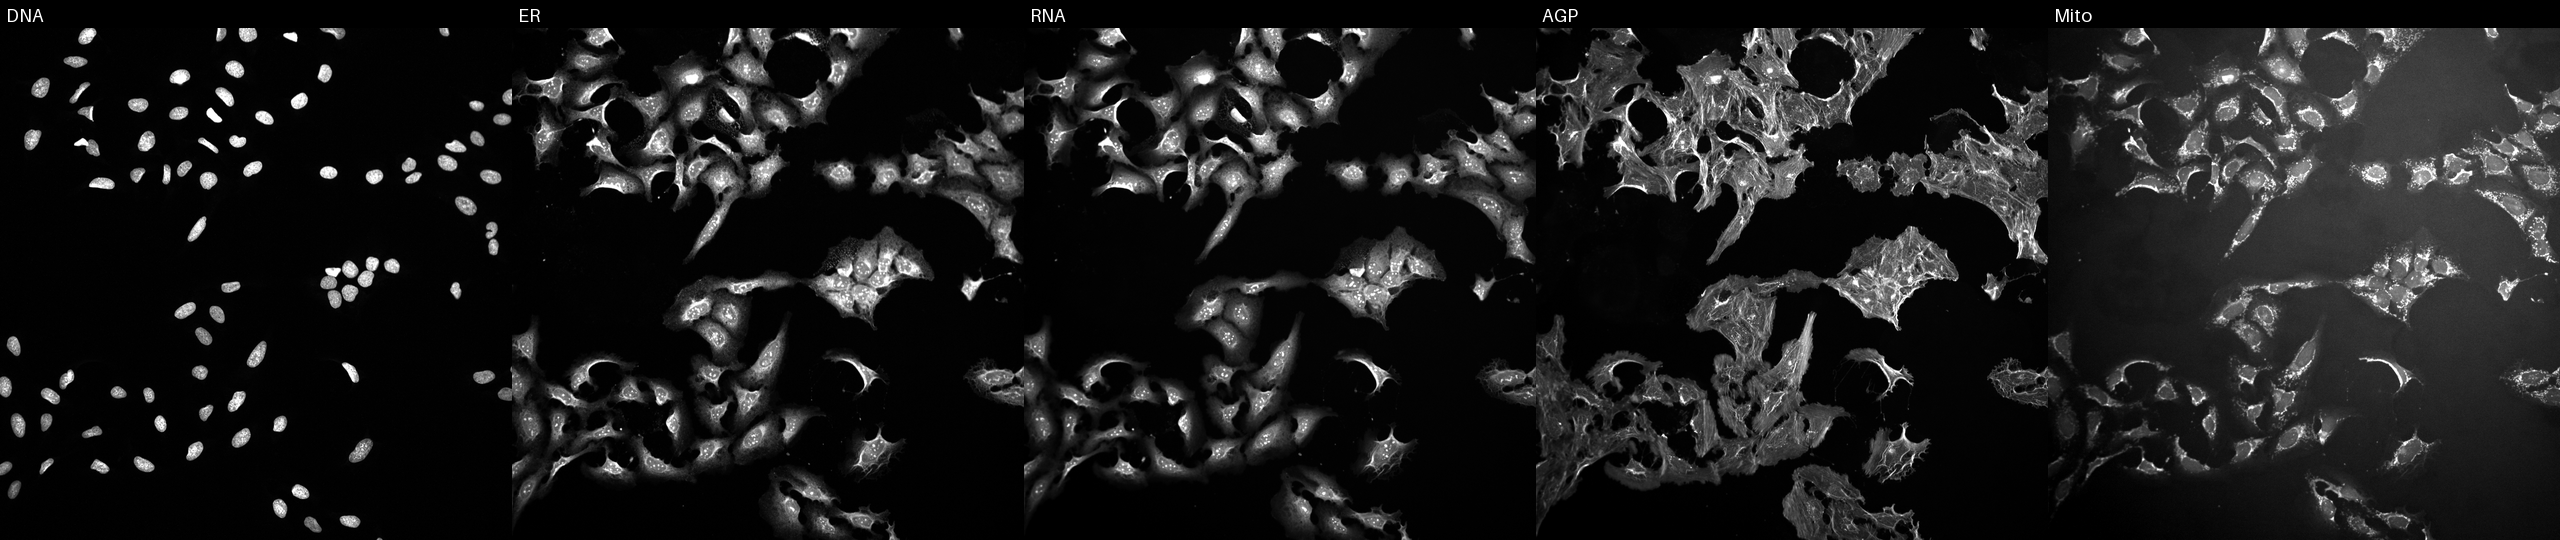
The five panels, left to right, show Hoechst 33342, concanavalin A, SYTO 14, phalloidin and WGA, MitoTracker. U2OS osteosarcoma cells treated with FK-866 (positive-control compound). Cell Painting assay, JUMP-CP dataset. Source 10, plate Dest210726-160150, well D19.